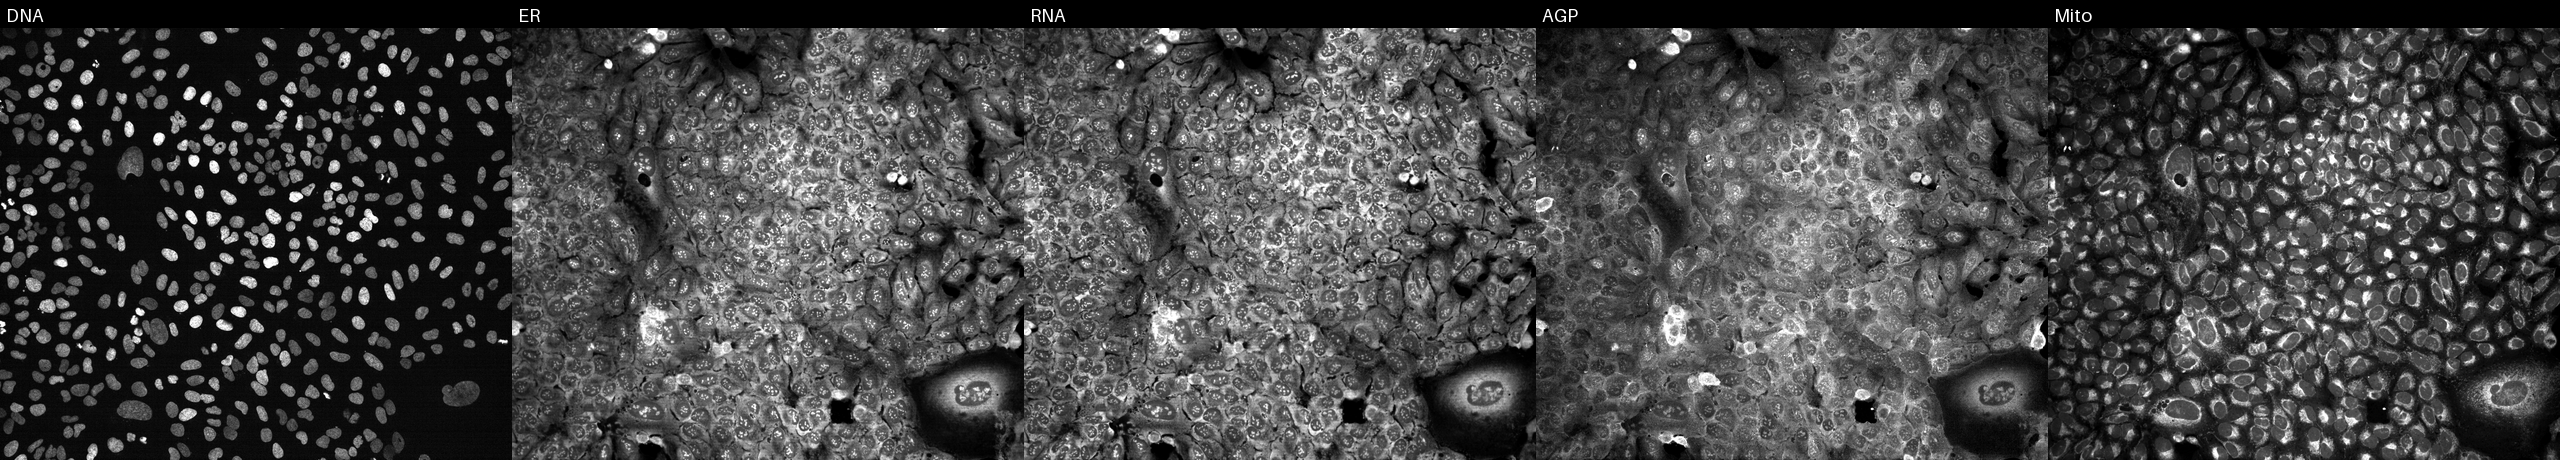
U2OS cells, Cell Painting assay, with MTRF1L knocked out by CRISPR (JUMP id JCP2022_804331). Panels show, left to right, Hoechst 33342, concanavalin A, SYTO 14, phalloidin and WGA, MitoTracker. Each panel is percentile-stretched 16-bit fluorescence. Source 13, plate CP-CC9-R4-03, well K18.